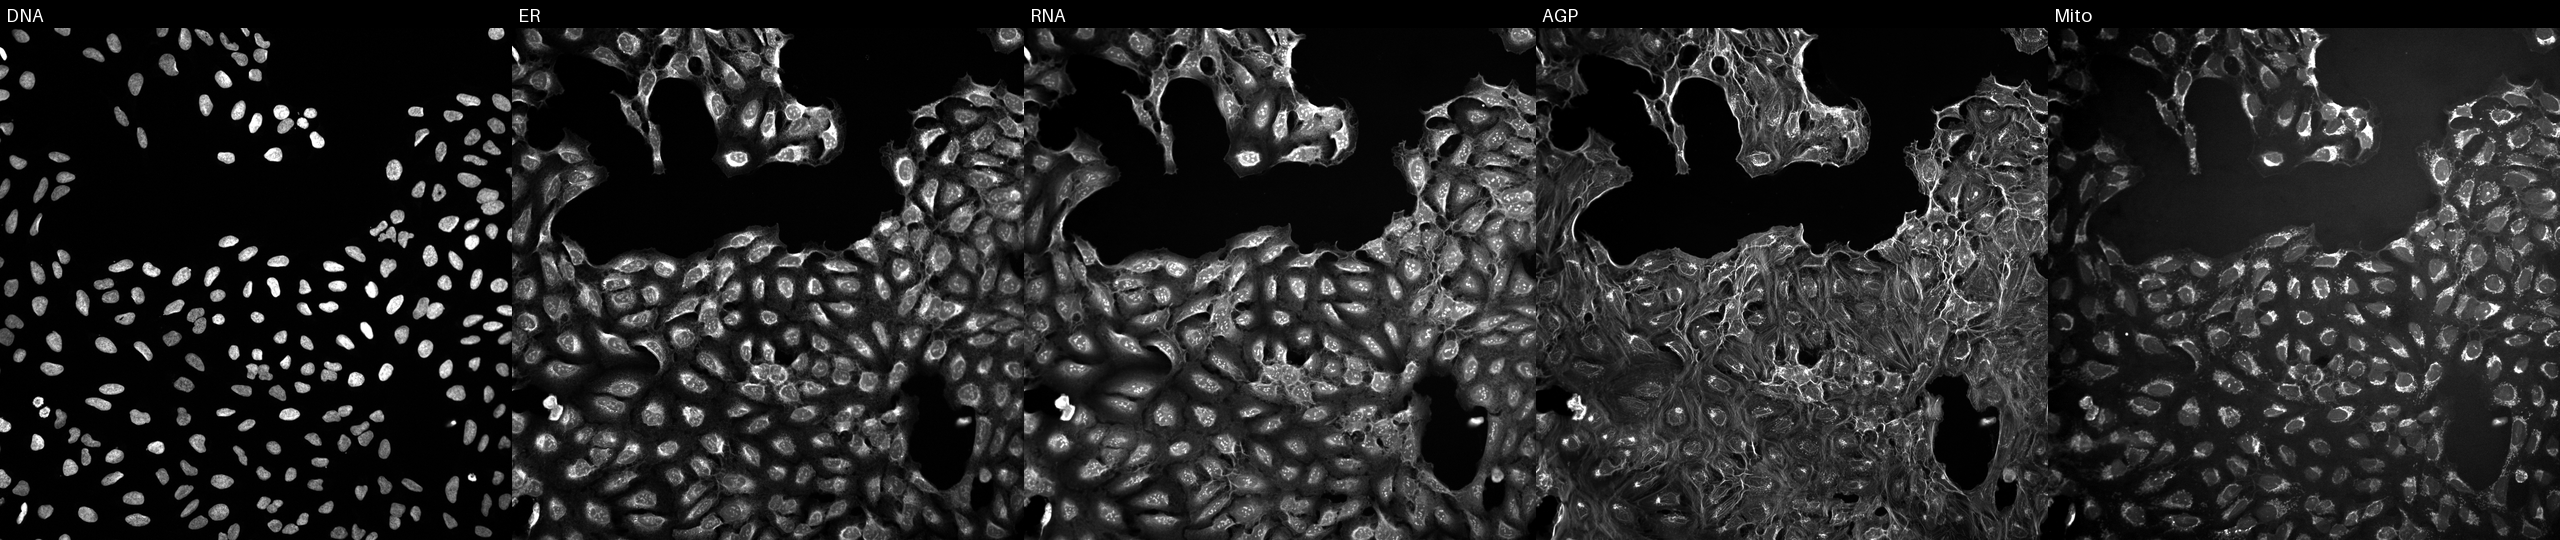
U2OS cells, Cell Painting assay, in an empty control well (no perturbation) (JUMP id JCP2022_999999). Channels (left→right): Hoechst 33342, concanavalin A, SYTO 14, phalloidin and WGA, MitoTracker. Each panel is percentile-stretched 16-bit fluorescence. Source 10, plate Dest210531-152324, well N14.